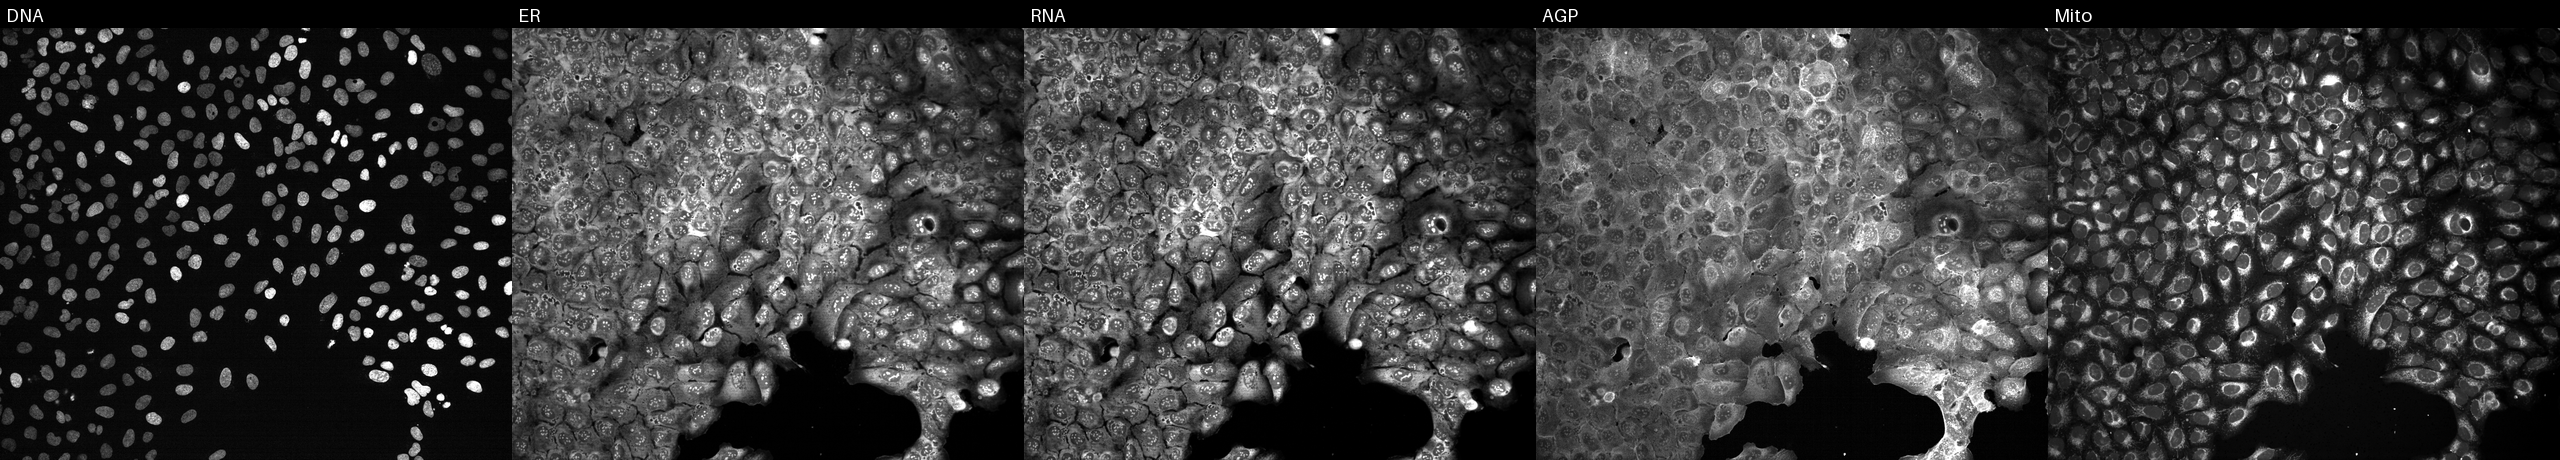
JUMP Cell Painting — CRISPR plate. U2OS cells CRISPR-edited to disrupt DHX32 (JUMP id JCP2022_801801). Channels (left→right): DNA (nuclei); ER (endoplasmic reticulum); RNA (nucleoli and cytoplasmic RNA); AGP (actin cytoskeleton, Golgi, and plasma membrane); Mito (mitochondria).